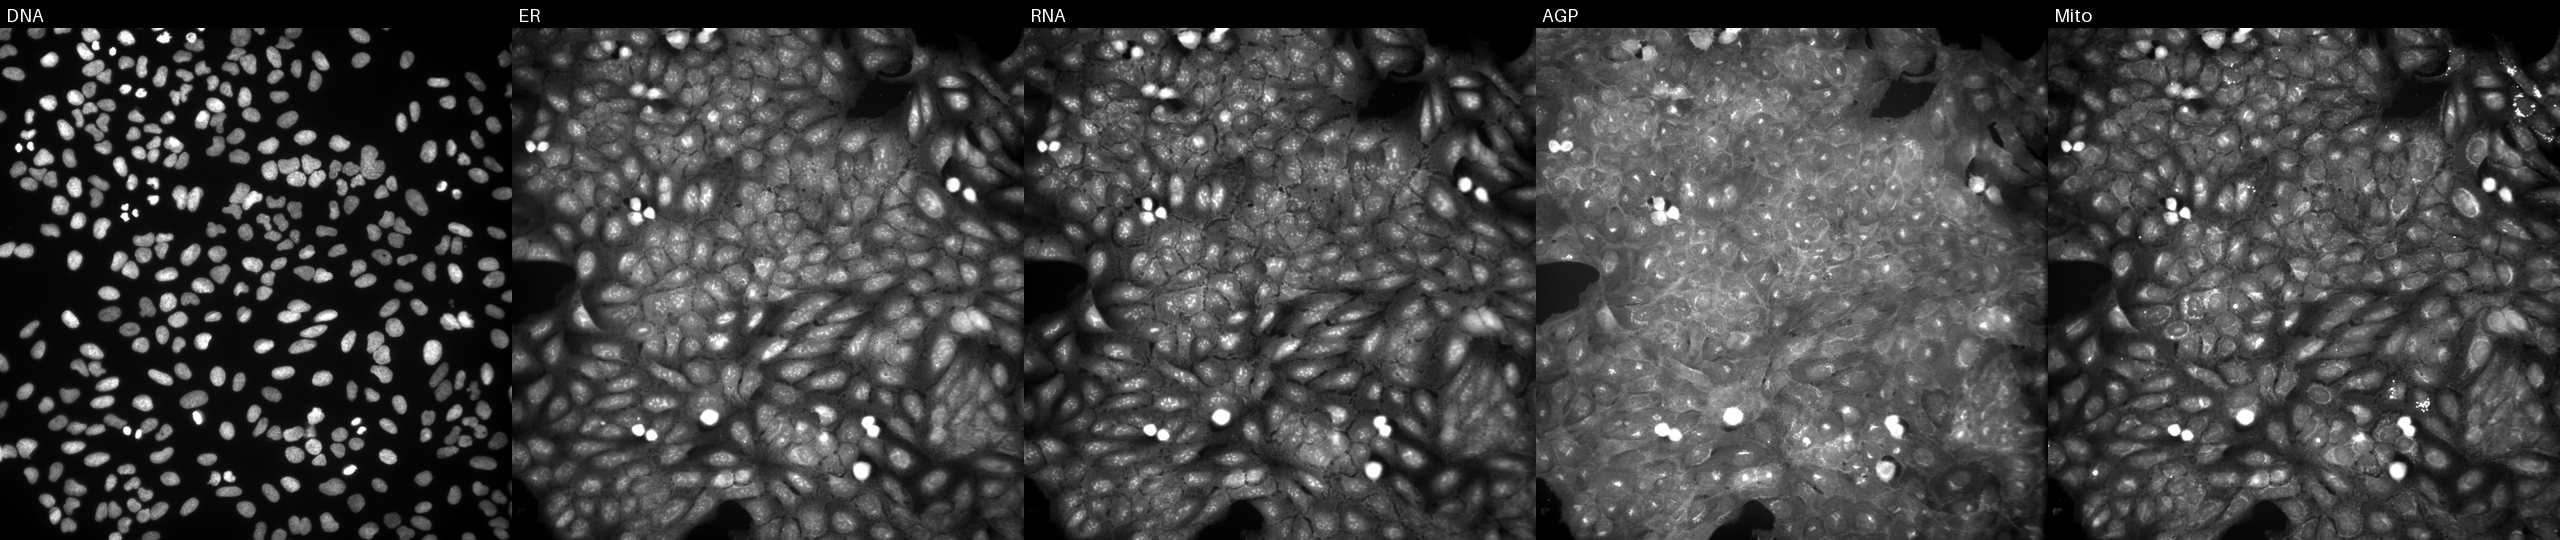
From left to right: Hoechst 33342, concanavalin A, SYTO 14, phalloidin and WGA, MitoTracker. U2OS osteosarcoma cells treated with a small-molecule compound (InChIKey IFINLROWOUFLMI-UHFFFAOYSA-N) (JUMP id JCP2022_034706). Cell Painting assay, JUMP-CP dataset.